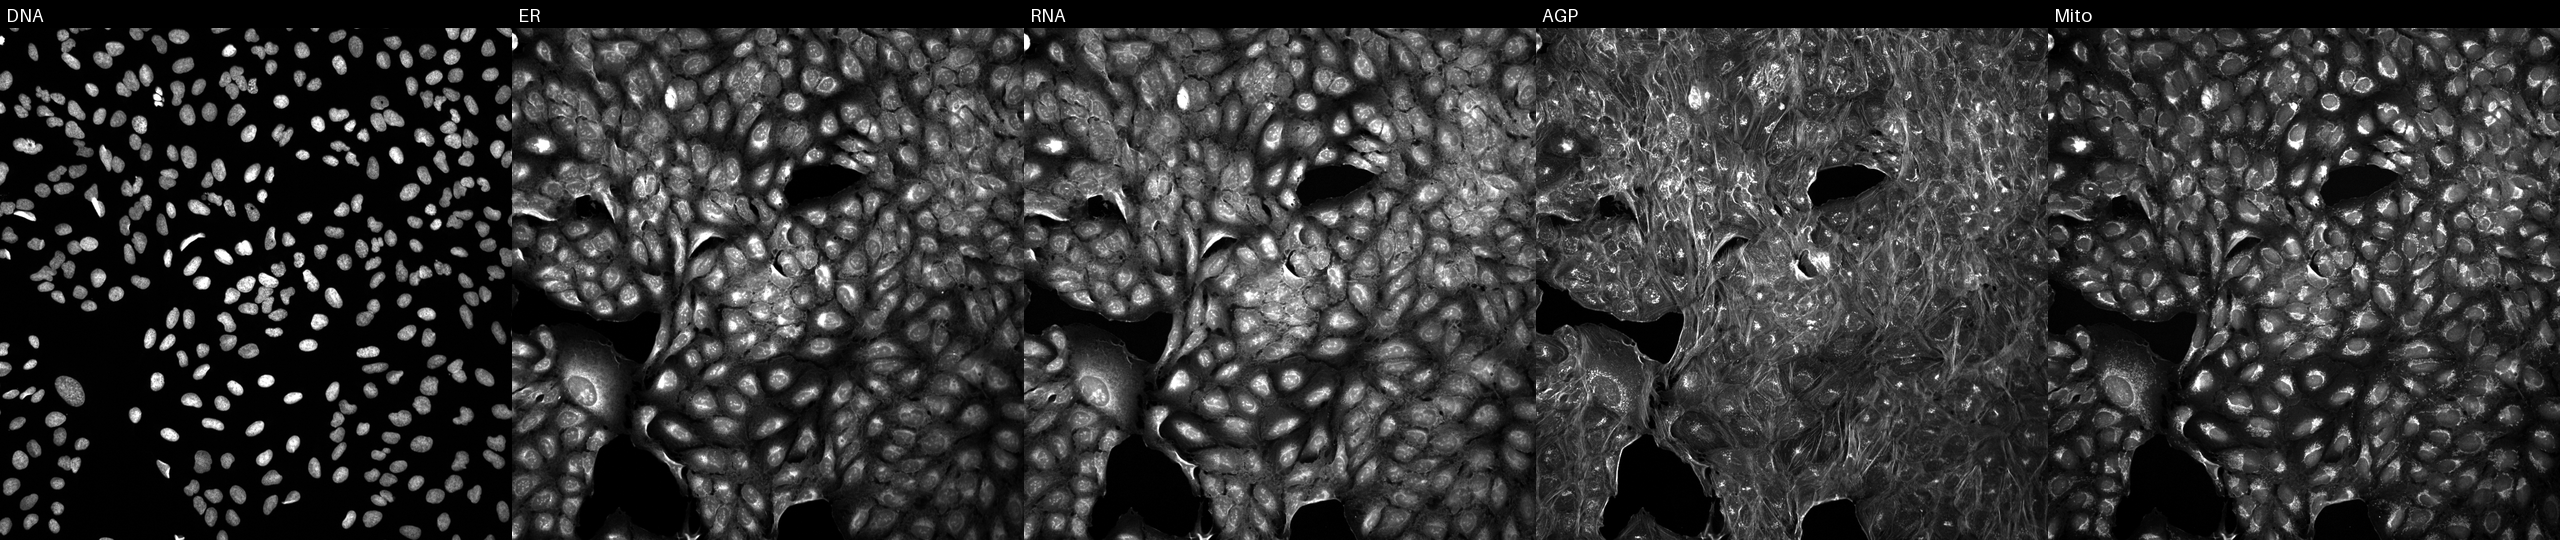
JUMP Cell Painting — TARGET2 plate. U2OS cells perturbed with a small-molecule compound (InChIKey NMUSYJAQQFHJEW-UHFFFAOYSA-N) (JUMP id JCP2022_060040). The five panels, left to right, show Hoechst 33342, concanavalin A, SYTO 14, phalloidin and WGA, MitoTracker. Source 5, plate ACPJUM012, well H21.